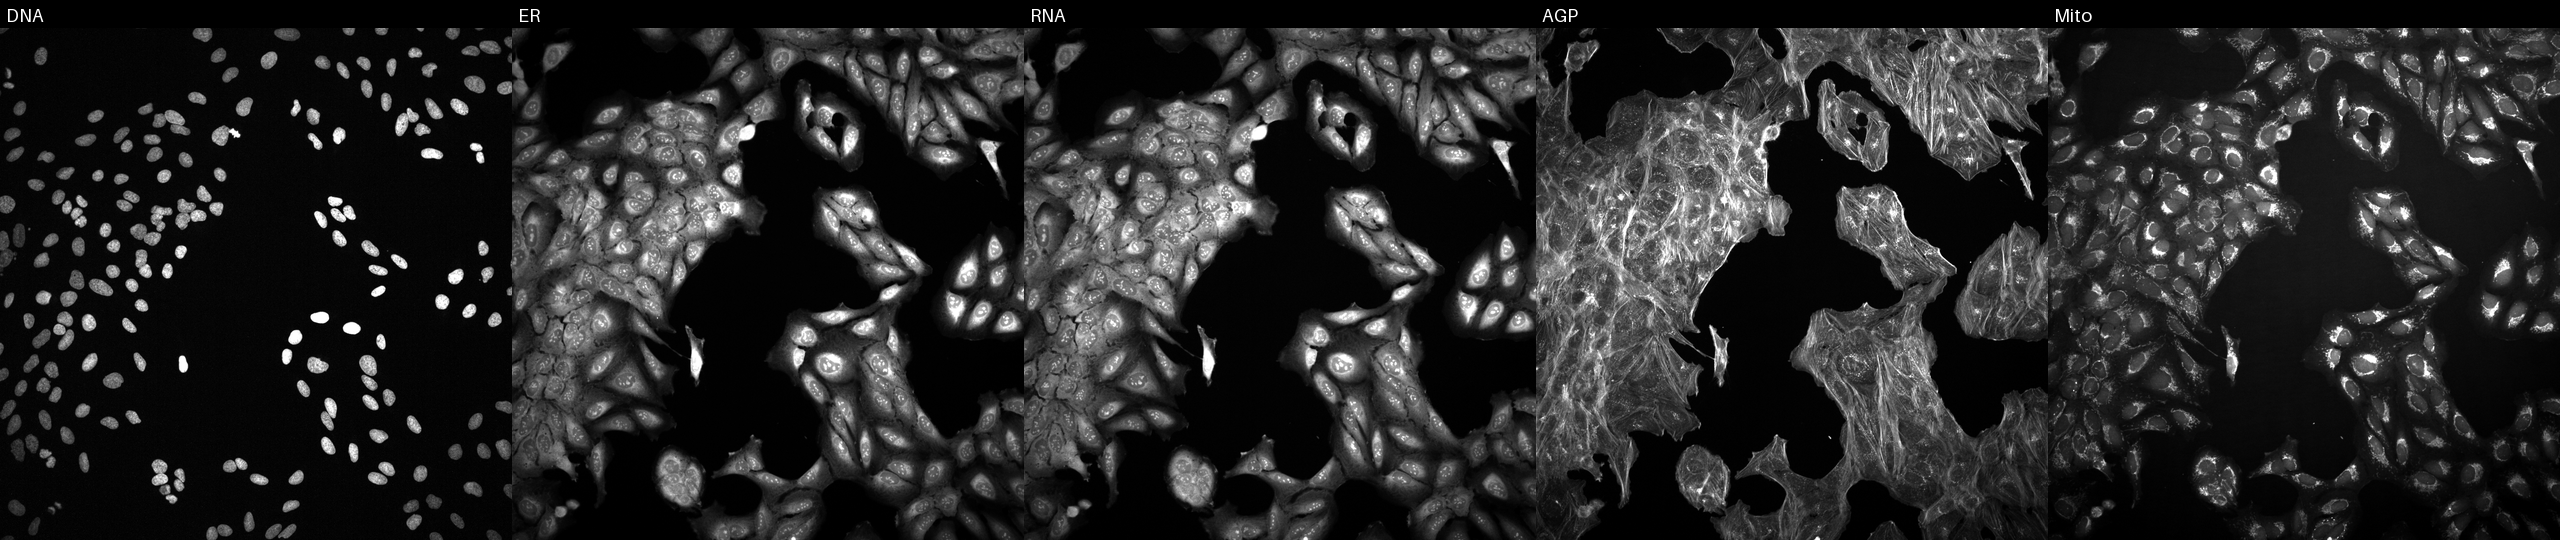
Panels show, left to right, Hoechst 33342, concanavalin A, SYTO 14, phalloidin and WGA, MitoTracker. U2OS osteosarcoma cells exposed to DMSO alone as a negative control. Cell Painting assay, JUMP-CP dataset.